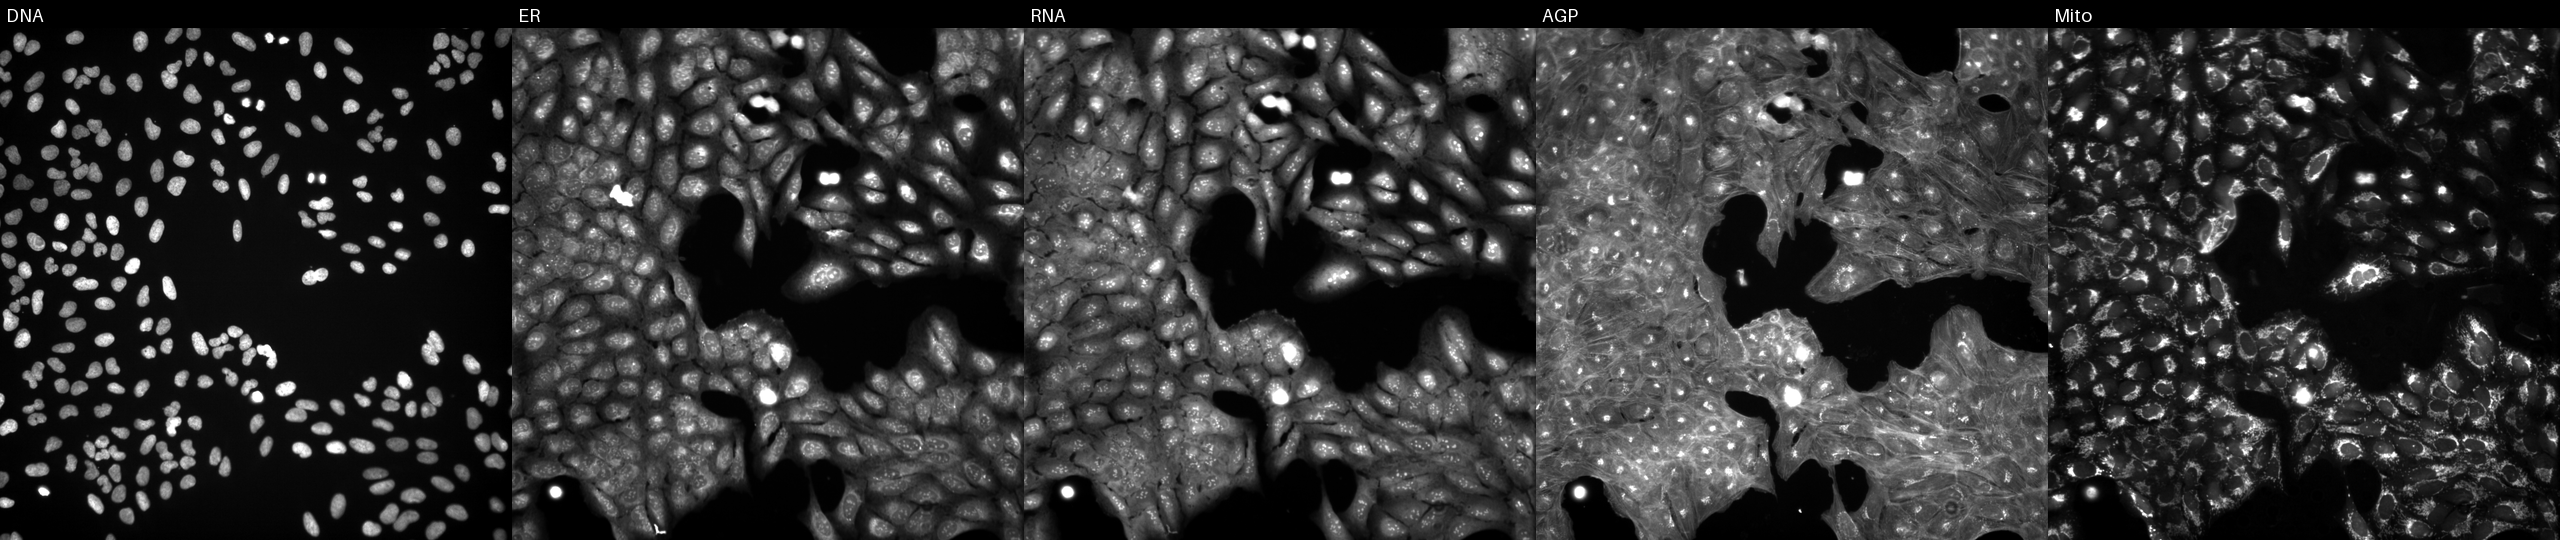
Five-channel Cell Painting image of U2OS cells perturbed with a small-molecule compound. Channels (left→right): DNA, ER, RNA, AGP, and Mito. Source 3, plate JCPQC051, well B07.